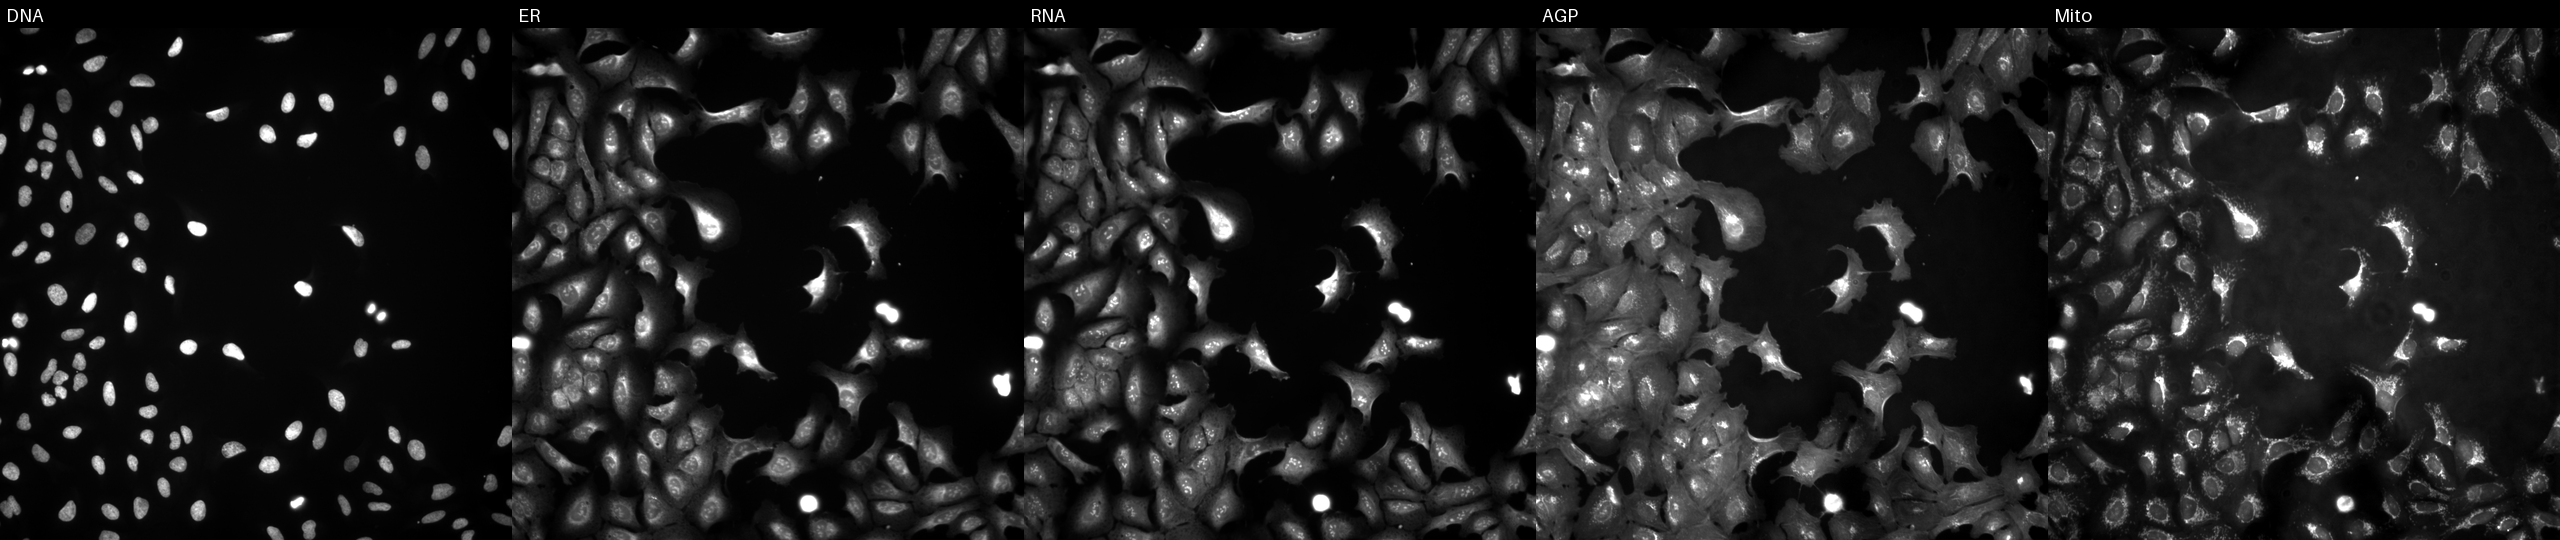
JUMP Cell Painting — ORF plate. U2OS cells transduced with an ORF construct for ZNF16 (JUMP id JCP2022_910469). Panels show, left to right, DNA, ER, RNA, AGP, and Mito.